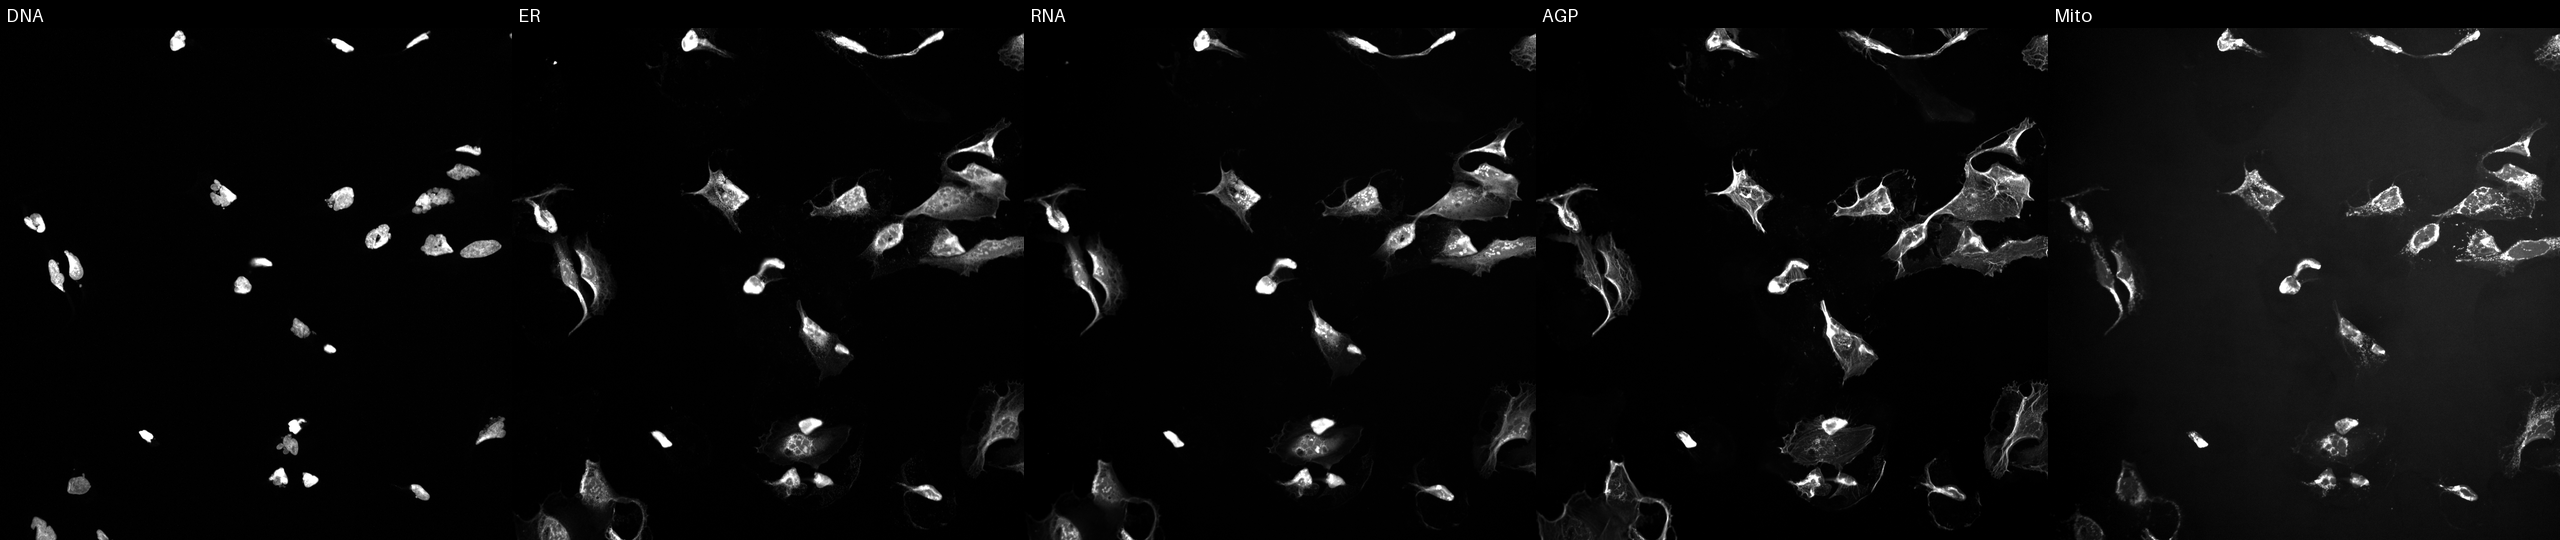
This image strip shows the five Cell Painting channels for a single field of U2OS cells exposed to the positive-control compound AMG900 (JUMP id JCP2022_037716). From left to right: DNA (nuclei); ER (endoplasmic reticulum); RNA (nucleoli and cytoplasmic RNA); AGP (actin cytoskeleton, Golgi, and plasma membrane); Mito (mitochondria).